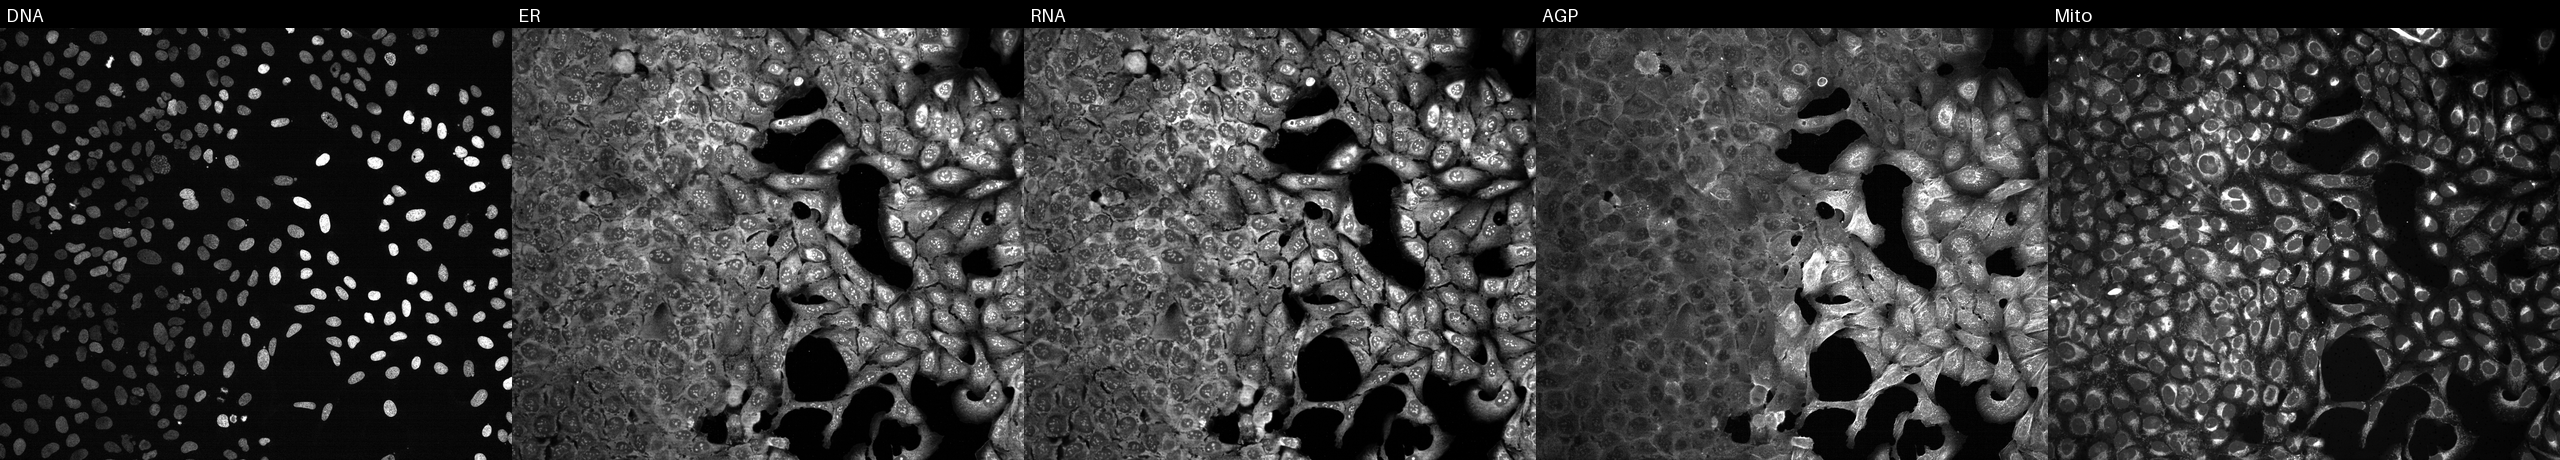
This image strip shows the five Cell Painting channels for a single field of U2OS cells with TNKS knocked out by CRISPR. Channels (left→right): Hoechst 33342, concanavalin A, SYTO 14, phalloidin and WGA, MitoTracker. Source 13, plate CP-CC9-R2-01, well A10.